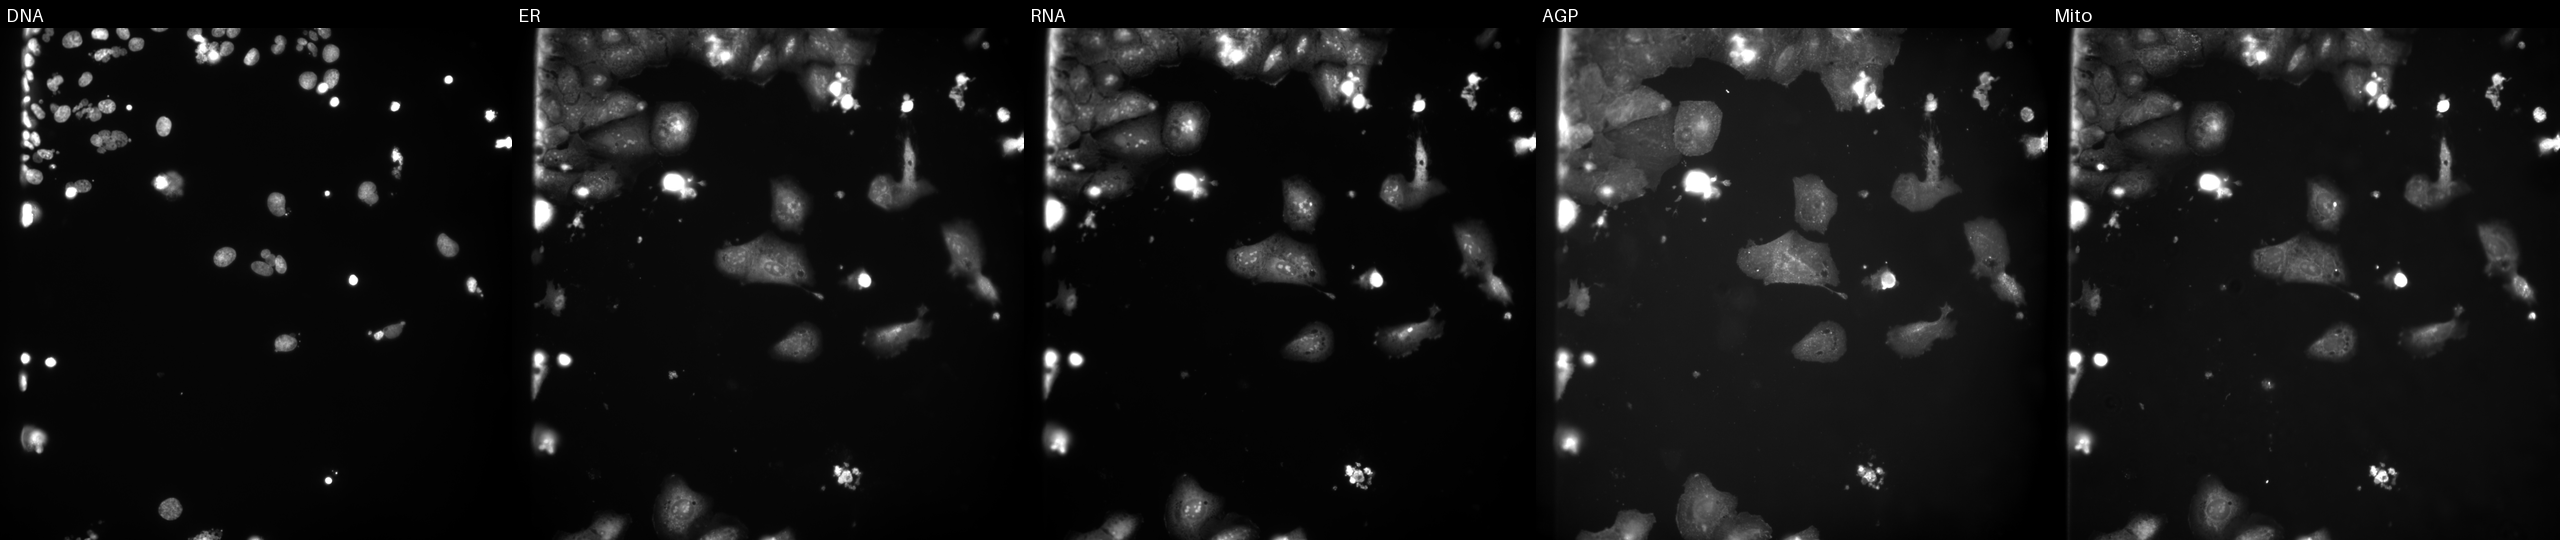
High-content fluorescence microscopy (Cell Painting). Cell line: U2OS. Perturbation: treated with a small-molecule compound (InChIKey DELLOEULSHGYCG-UHFFFAOYSA-N) (JUMP id JCP2022_015379). The five panels, left to right, show DNA, ER, RNA, AGP, and Mito.